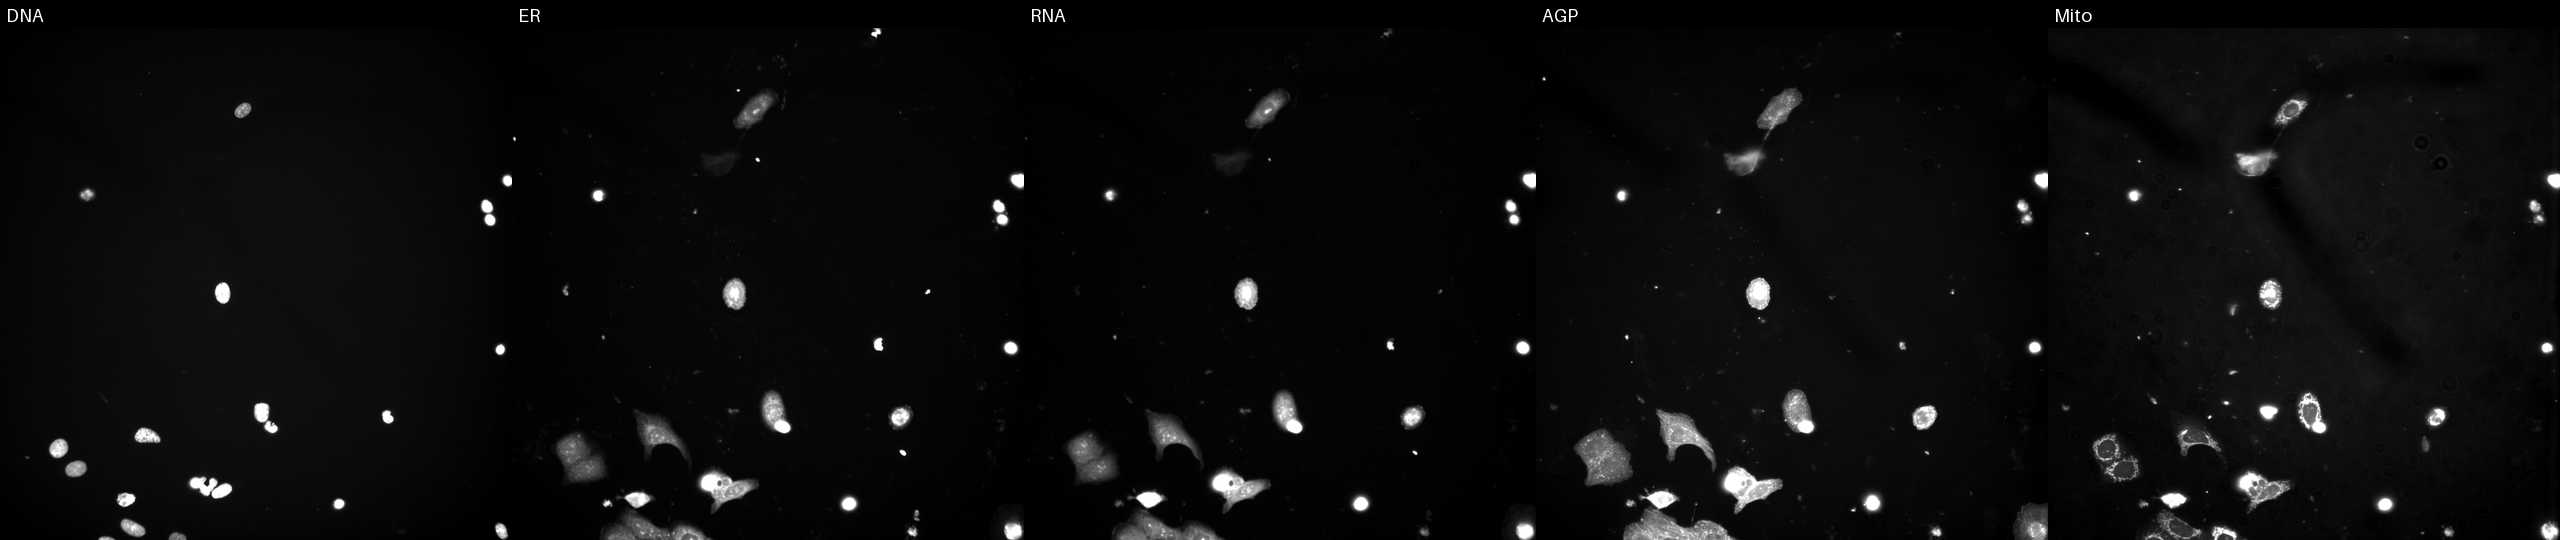
High-content fluorescence microscopy (Cell Painting). Cell line: U2OS. Perturbation: perturbed with a small-molecule compound (InChIKey CWHUFRVAEUJCEF-UHFFFAOYSA-N). Panels show, left to right, Hoechst 33342, concanavalin A, SYTO 14, phalloidin and WGA, MitoTracker. Source 3, plate JCPQC053, well D14.